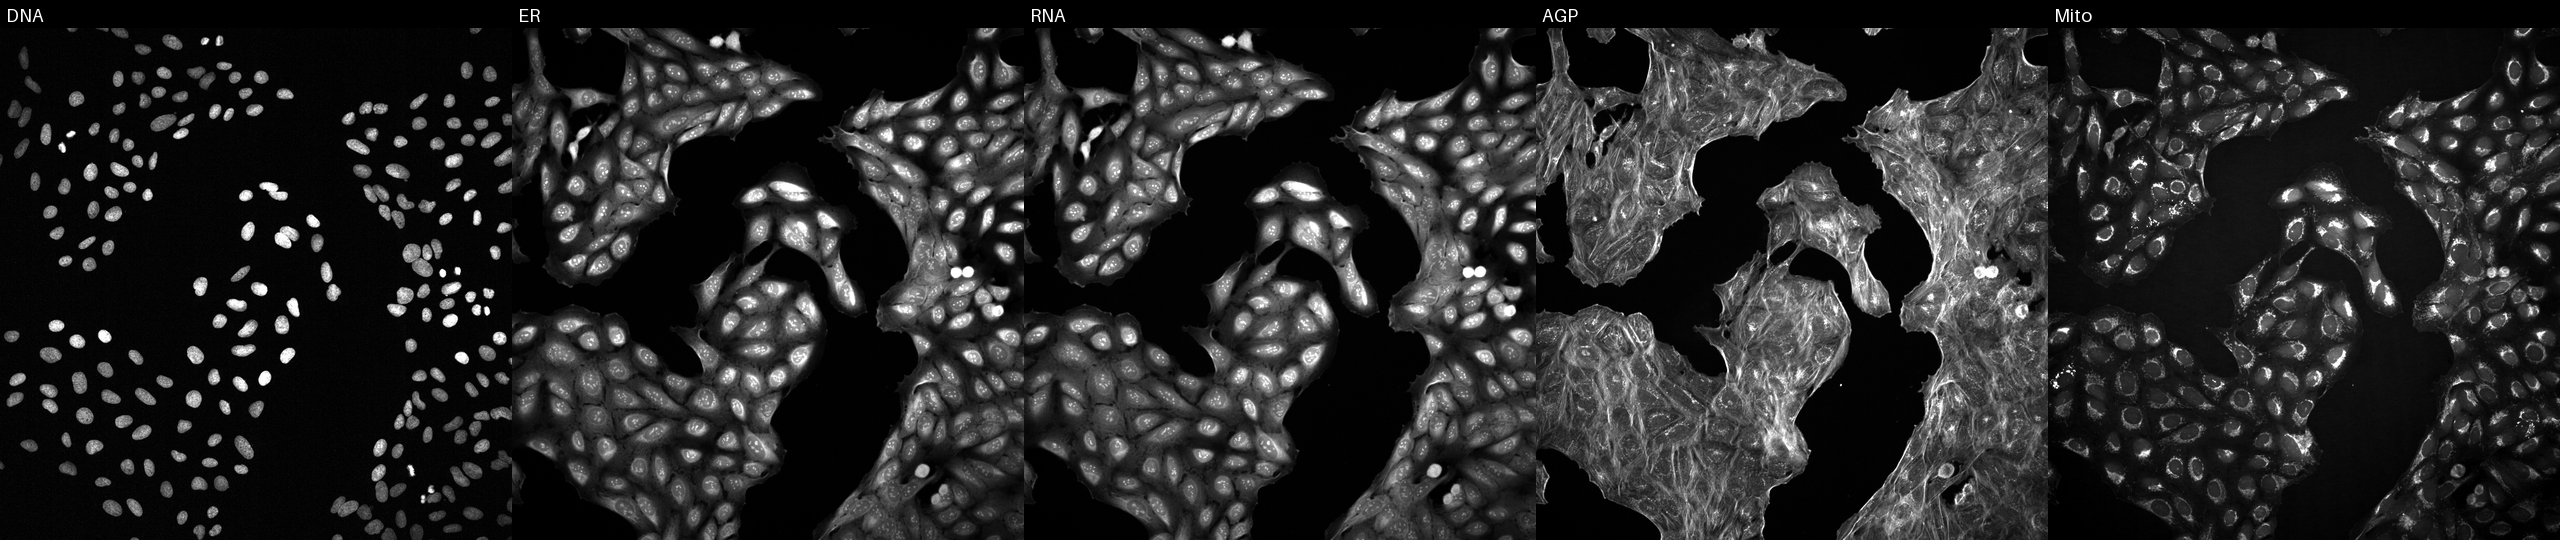
High-content fluorescence microscopy (Cell Painting). Cell line: U2OS. Perturbation: treated with DMSO vehicle only (negative control). From left to right: DNA (nuclei); ER (endoplasmic reticulum); RNA (nucleoli and cytoplasmic RNA); AGP (actin cytoskeleton, Golgi, and plasma membrane); Mito (mitochondria). Source 2, plate 1053601763, well C02.